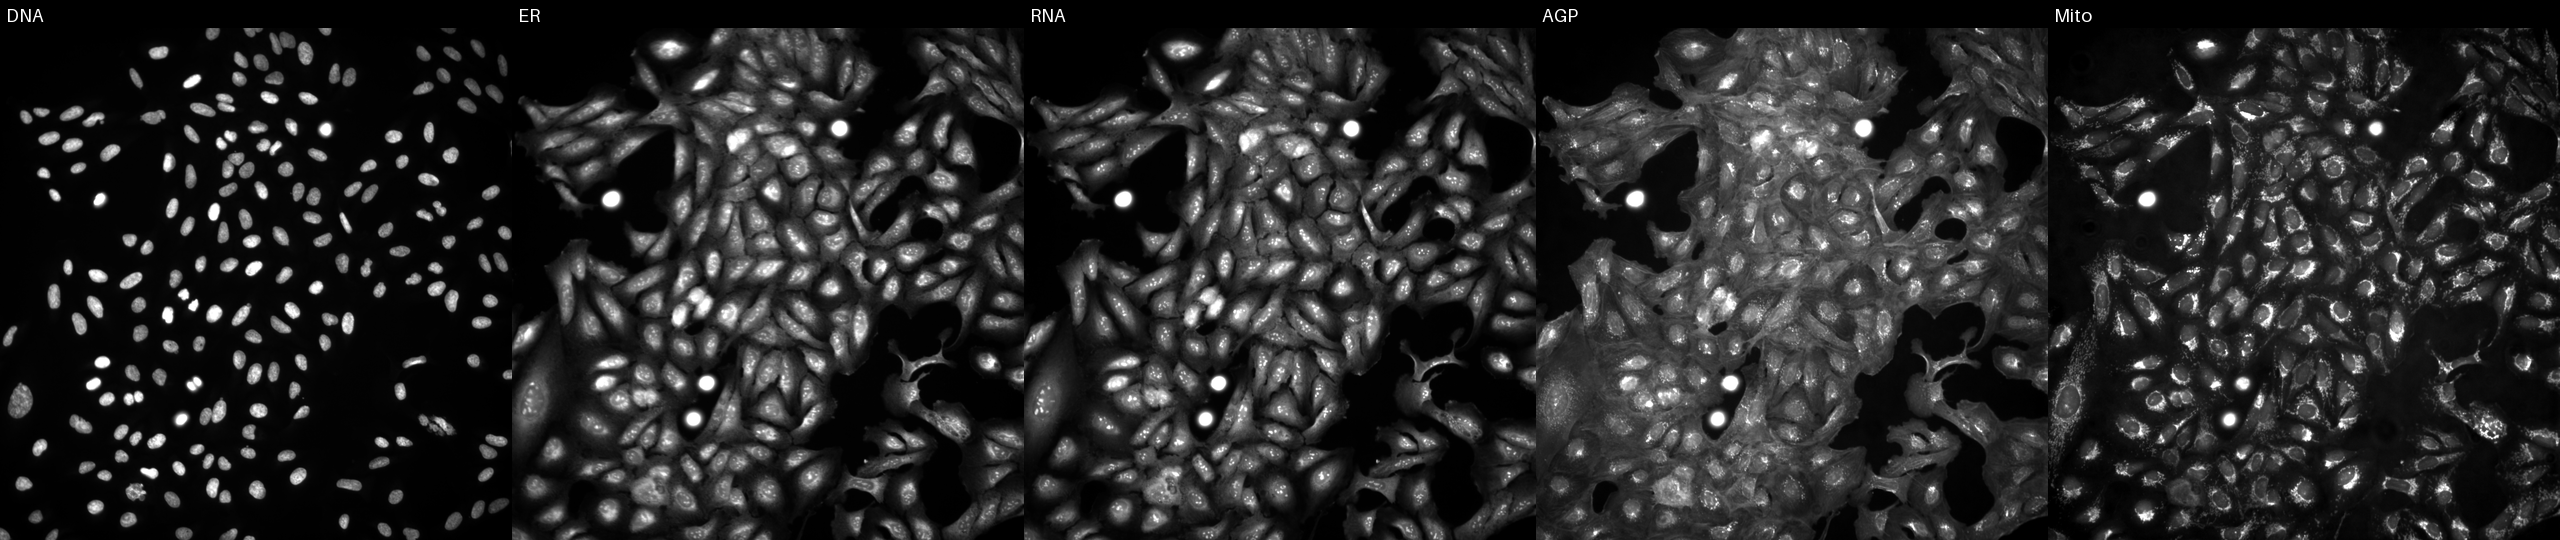
U2OS cells, Cell Painting assay, untreated (empty-well control) (JUMP id JCP2022_999999). Channels (left→right): DNA (nuclei); ER (endoplasmic reticulum); RNA (nucleoli and cytoplasmic RNA); AGP (actin cytoskeleton, Golgi, and plasma membrane); Mito (mitochondria). Each panel is percentile-stretched 16-bit fluorescence. Source 4, plate BR00124793, well J02.